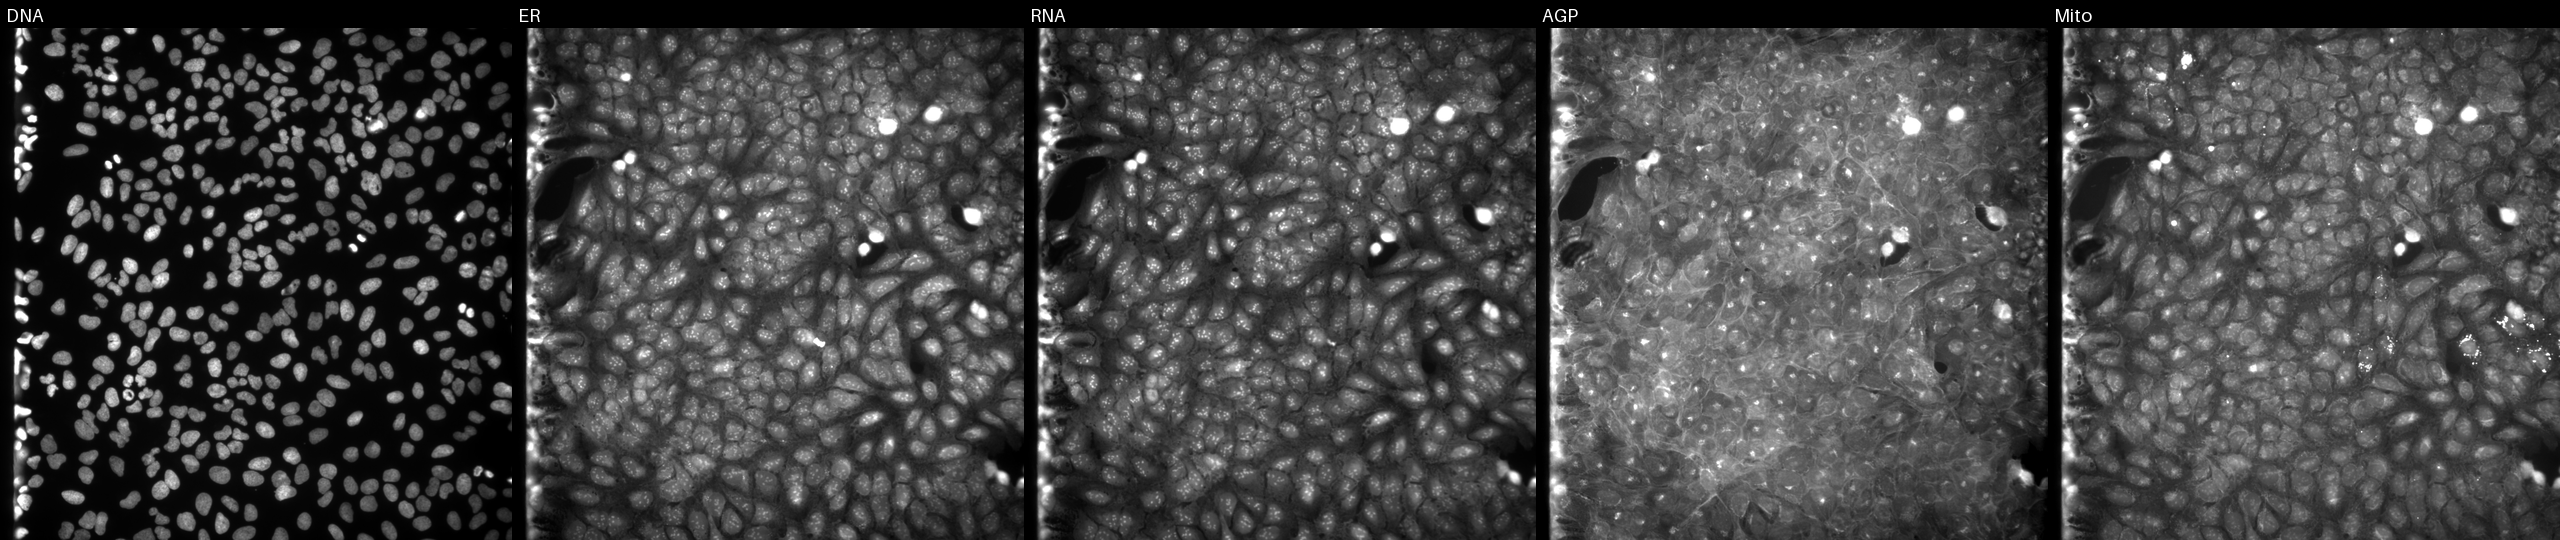
U2OS cells, Cell Painting assay, perturbed with a small-molecule compound (JUMP id JCP2022_115887). Channels (left→right): DNA, ER, RNA, AGP, and Mito. Each panel is percentile-stretched 16-bit fluorescence.